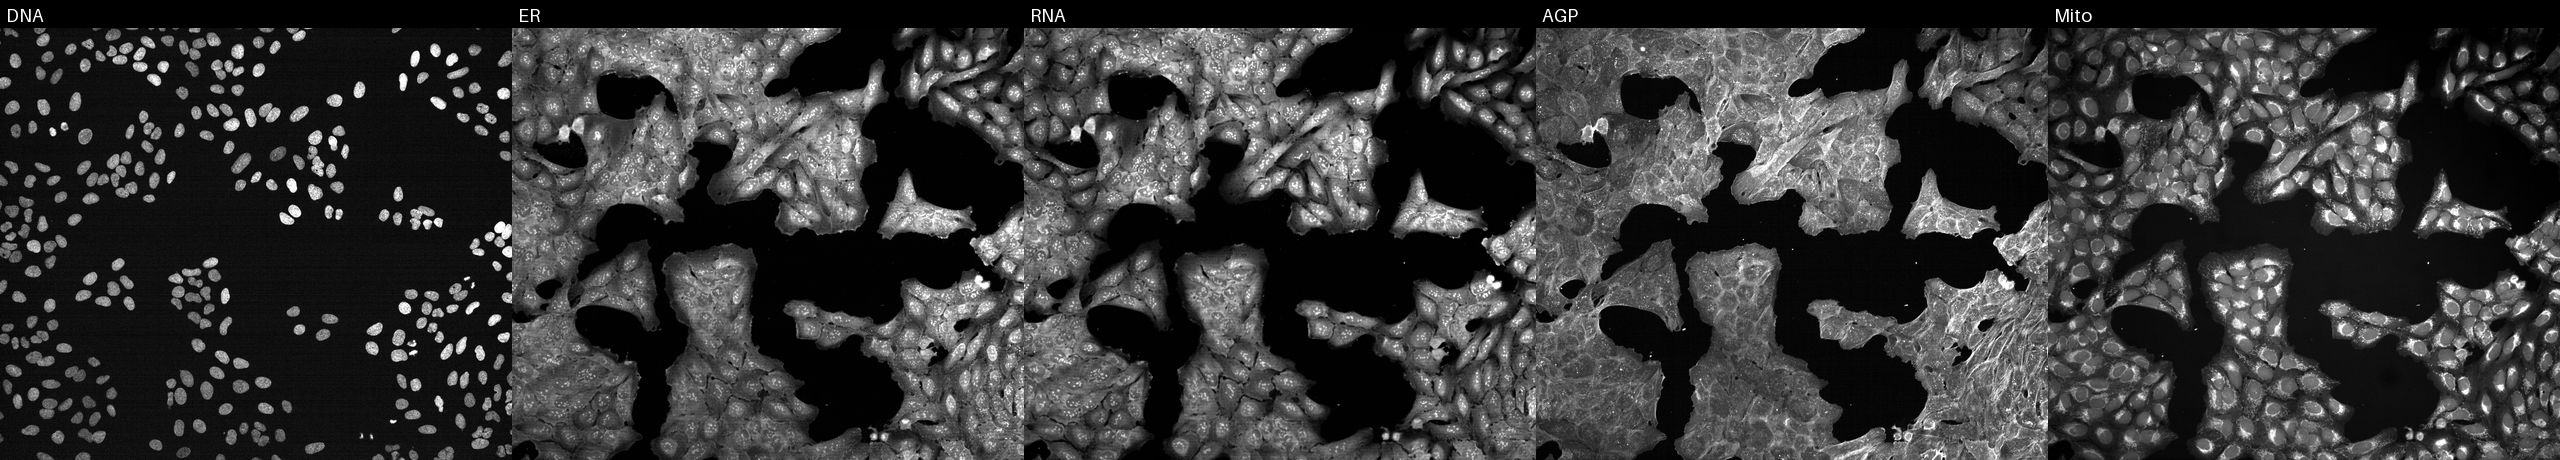
Five-channel Cell Painting image of U2OS cells treated with DMSO vehicle only (negative control) (JUMP id JCP2022_033924). From left to right: DNA (nuclei); ER (endoplasmic reticulum); RNA (nucleoli and cytoplasmic RNA); AGP (actin cytoskeleton, Golgi, and plasma membrane); Mito (mitochondria).